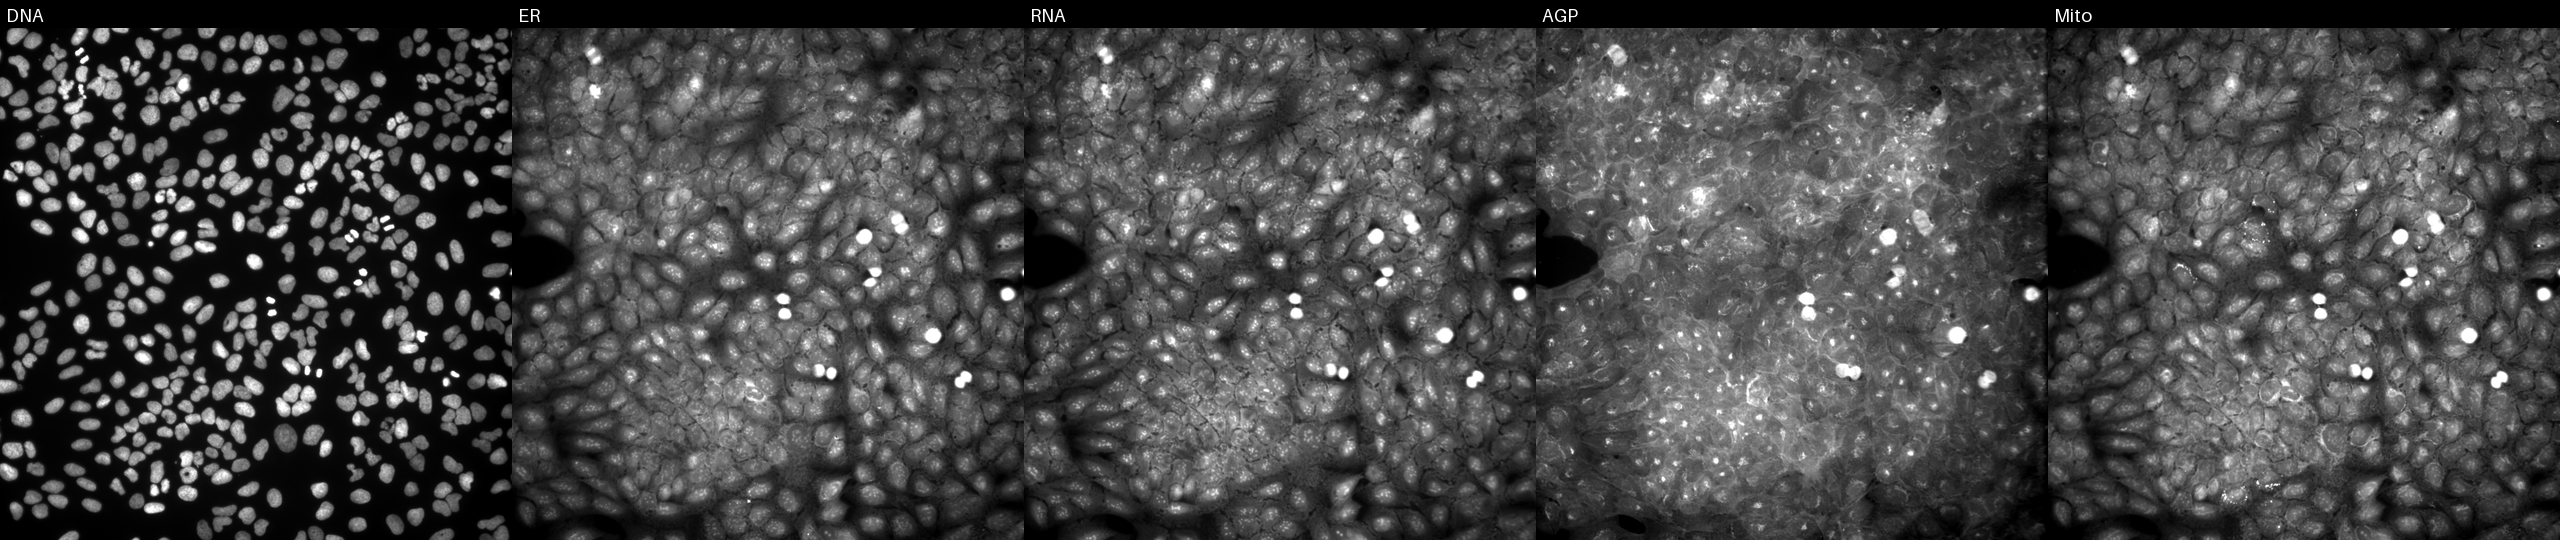
U2OS cells, Cell Painting assay, exposed to a small-molecule compound (InChIKey IRRPIHIZURATJY-UHFFFAOYSA-N) (JUMP id JCP2022_036983). Channels (left→right): Hoechst 33342, concanavalin A, SYTO 14, phalloidin and WGA, MitoTracker. Each panel is percentile-stretched 16-bit fluorescence.